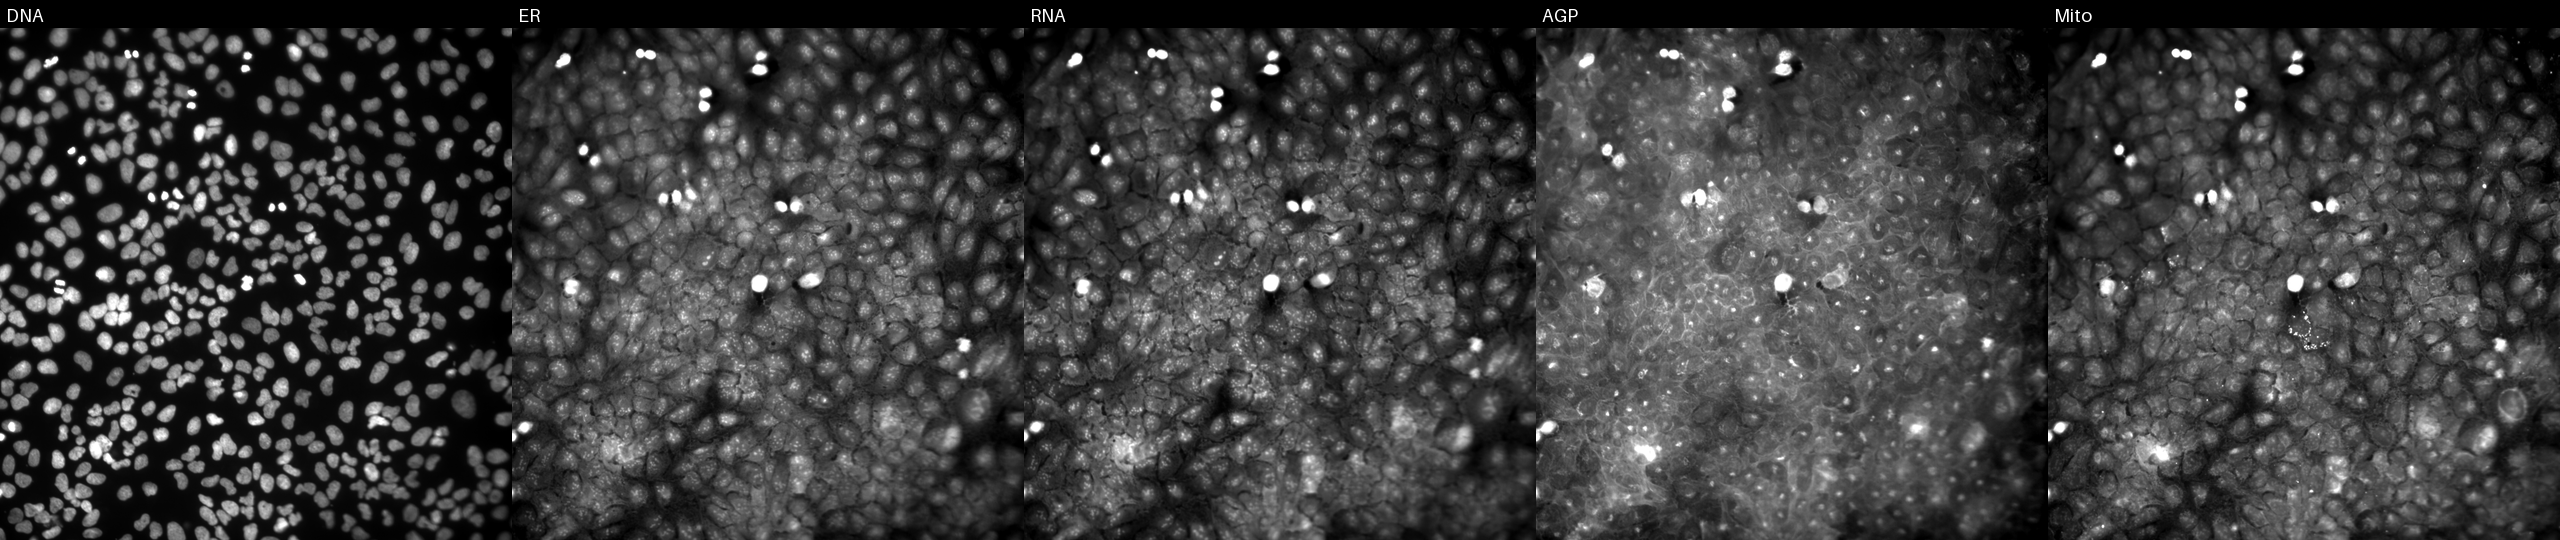
High-content fluorescence microscopy (Cell Painting). Cell line: U2OS. Perturbation: treated with a small-molecule compound (InChIKey SEOOJQZAXYFUBN-UHFFFAOYSA-N). Channels (left→right): Hoechst 33342, concanavalin A, SYTO 14, phalloidin and WGA, MitoTracker.